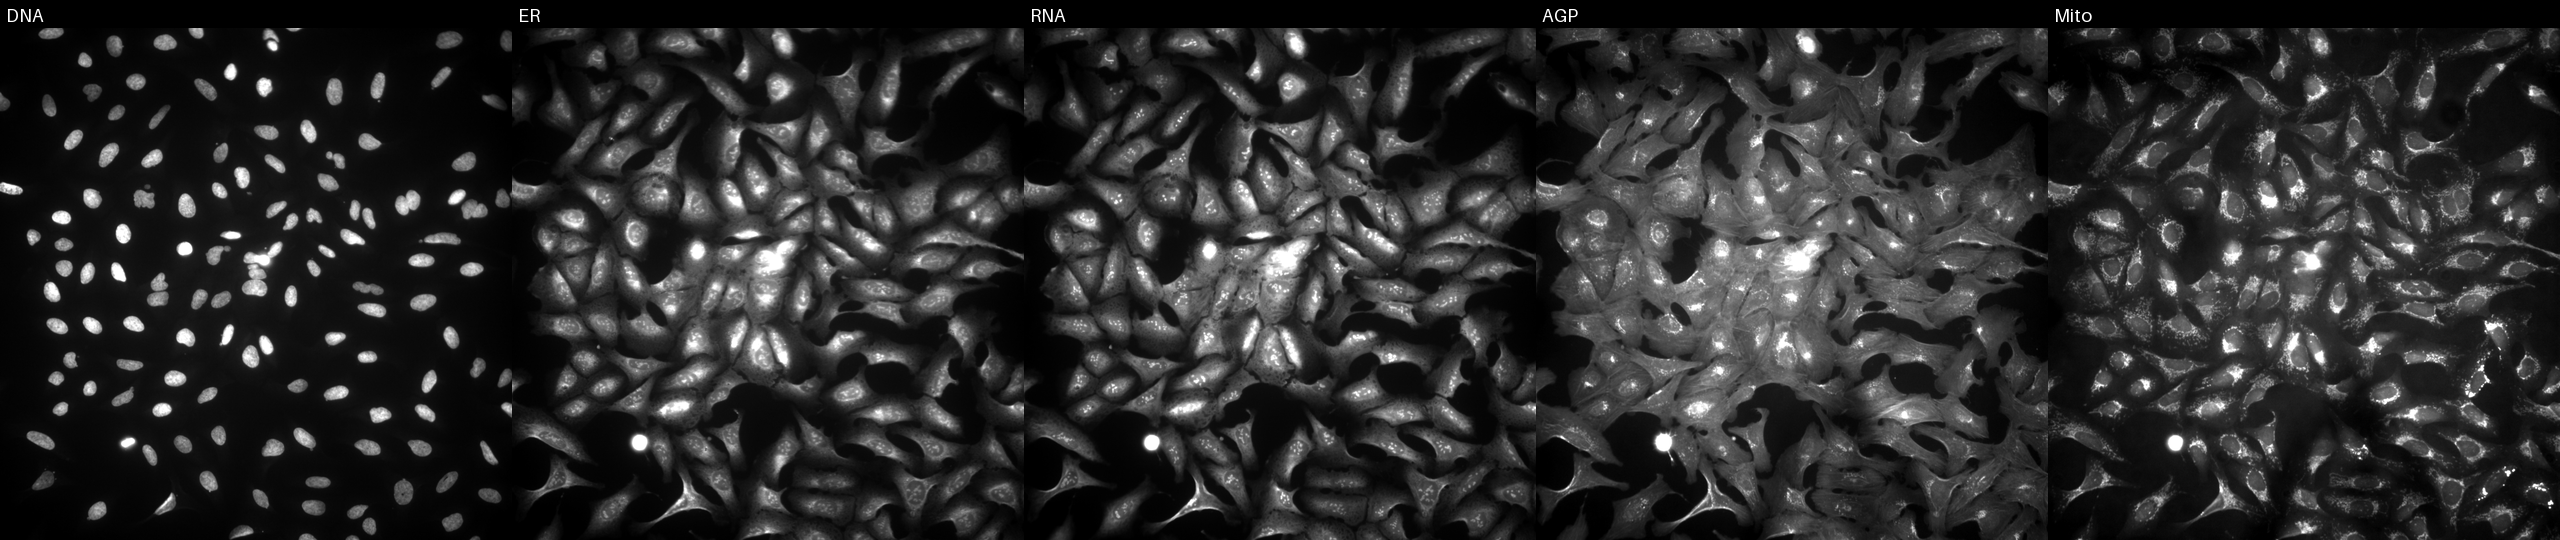
Panels show, left to right, DNA (nuclei); ER (endoplasmic reticulum); RNA (nucleoli and cytoplasmic RNA); AGP (actin cytoskeleton, Golgi, and plasma membrane); Mito (mitochondria). U2OS osteosarcoma cells transduced with an ORF construct for RAD23B. Cell Painting assay, JUMP-CP dataset.